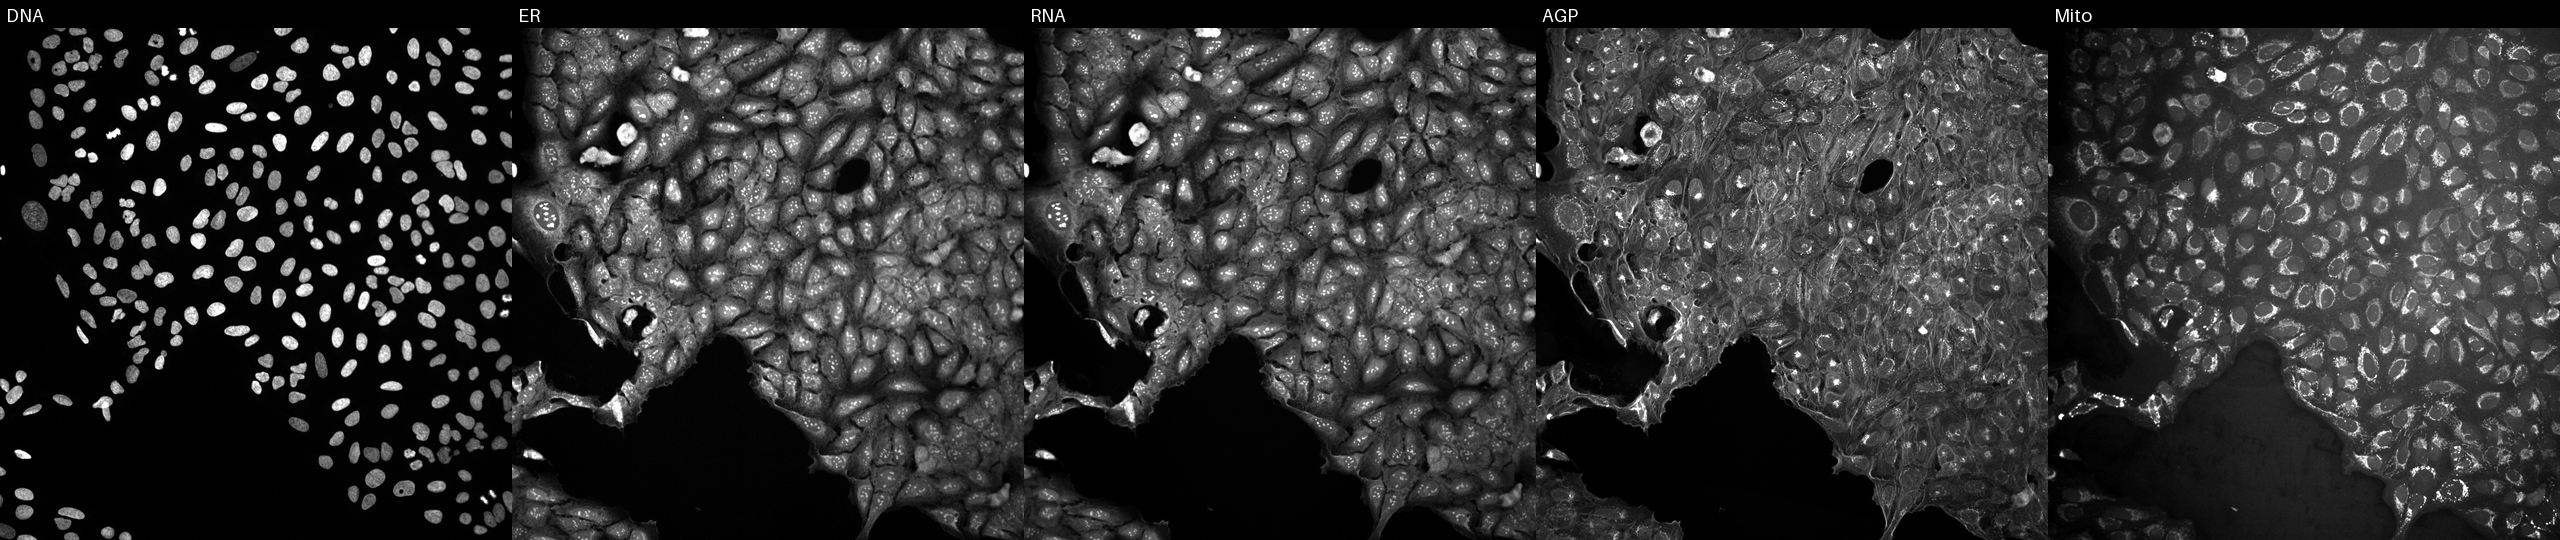
High-content fluorescence microscopy (Cell Painting). Cell line: U2OS. Perturbation: treated with a small-molecule compound (JUMP id JCP2022_028075). Channels (left→right): Hoechst 33342, concanavalin A, SYTO 14, phalloidin and WGA, MitoTracker.